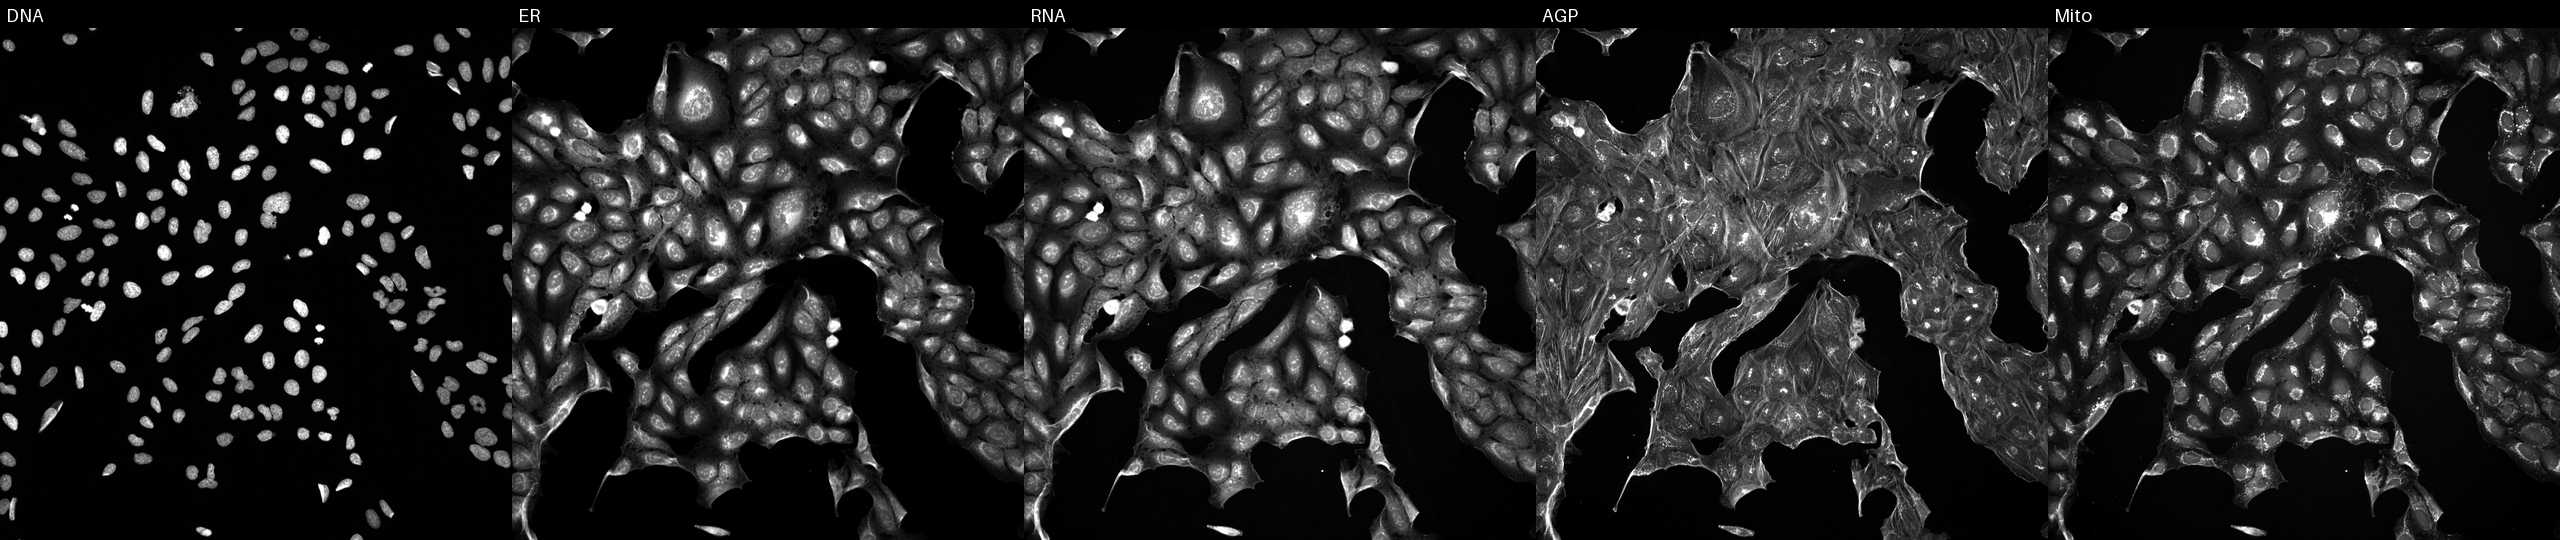
The five panels, left to right, show Hoechst 33342, concanavalin A, SYTO 14, phalloidin and WGA, MitoTracker. U2OS osteosarcoma cells treated with DMSO vehicle only (negative control). Cell Painting assay, JUMP-CP dataset.